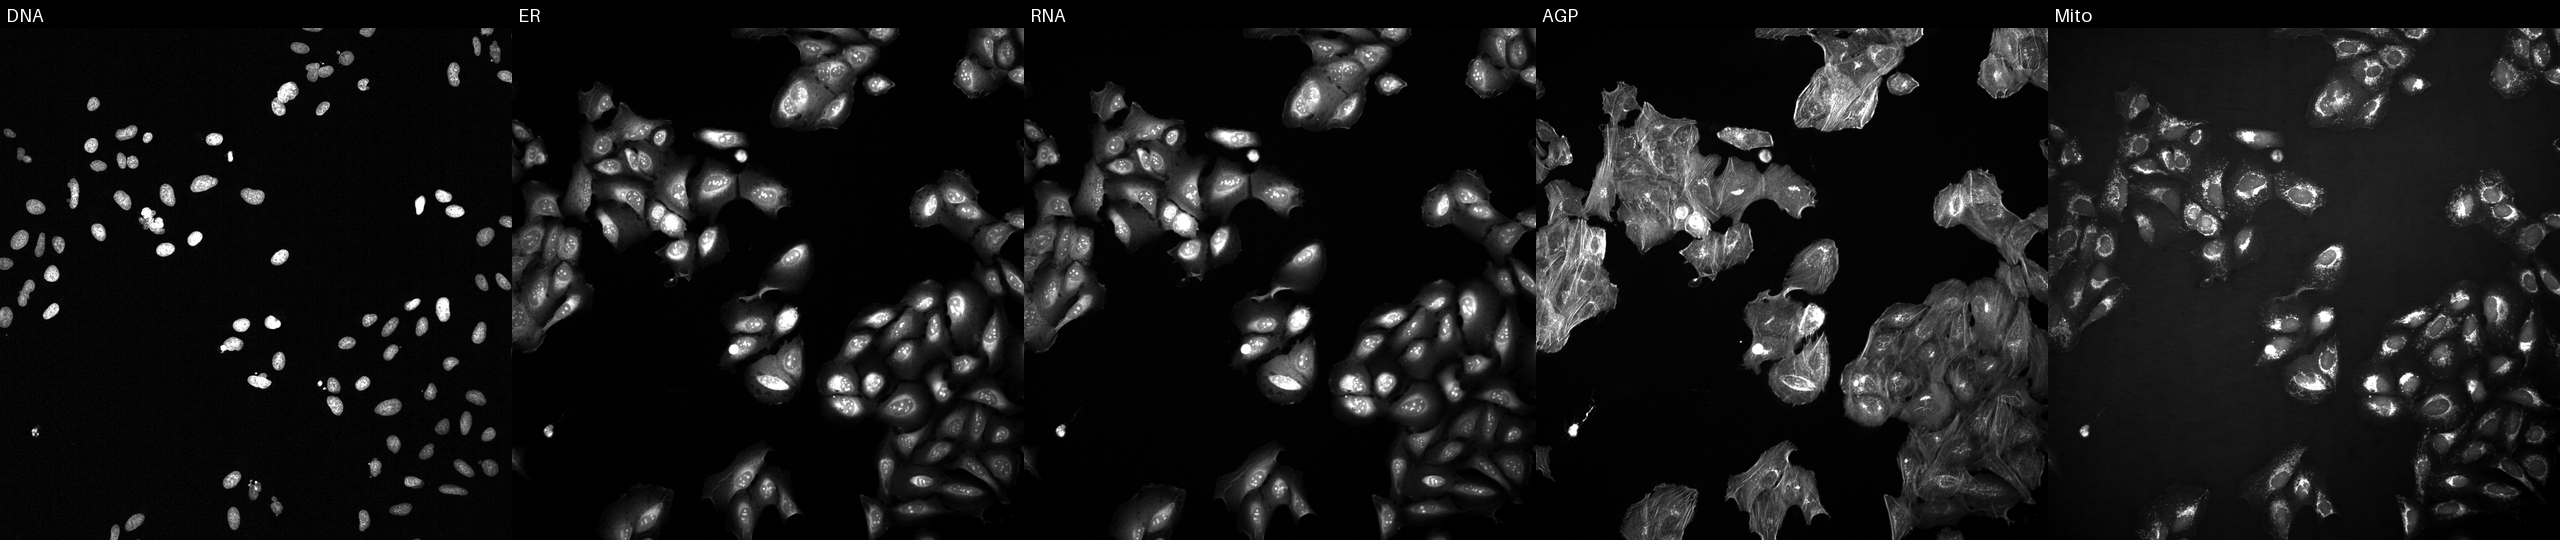
JUMP Cell Painting — COMPOUND plate. U2OS cells exposed to the positive-control compound TC-S-7004. Panels show, left to right, Hoechst 33342, concanavalin A, SYTO 14, phalloidin and WGA, MitoTracker. Source 2, plate 1053601756, well D24.